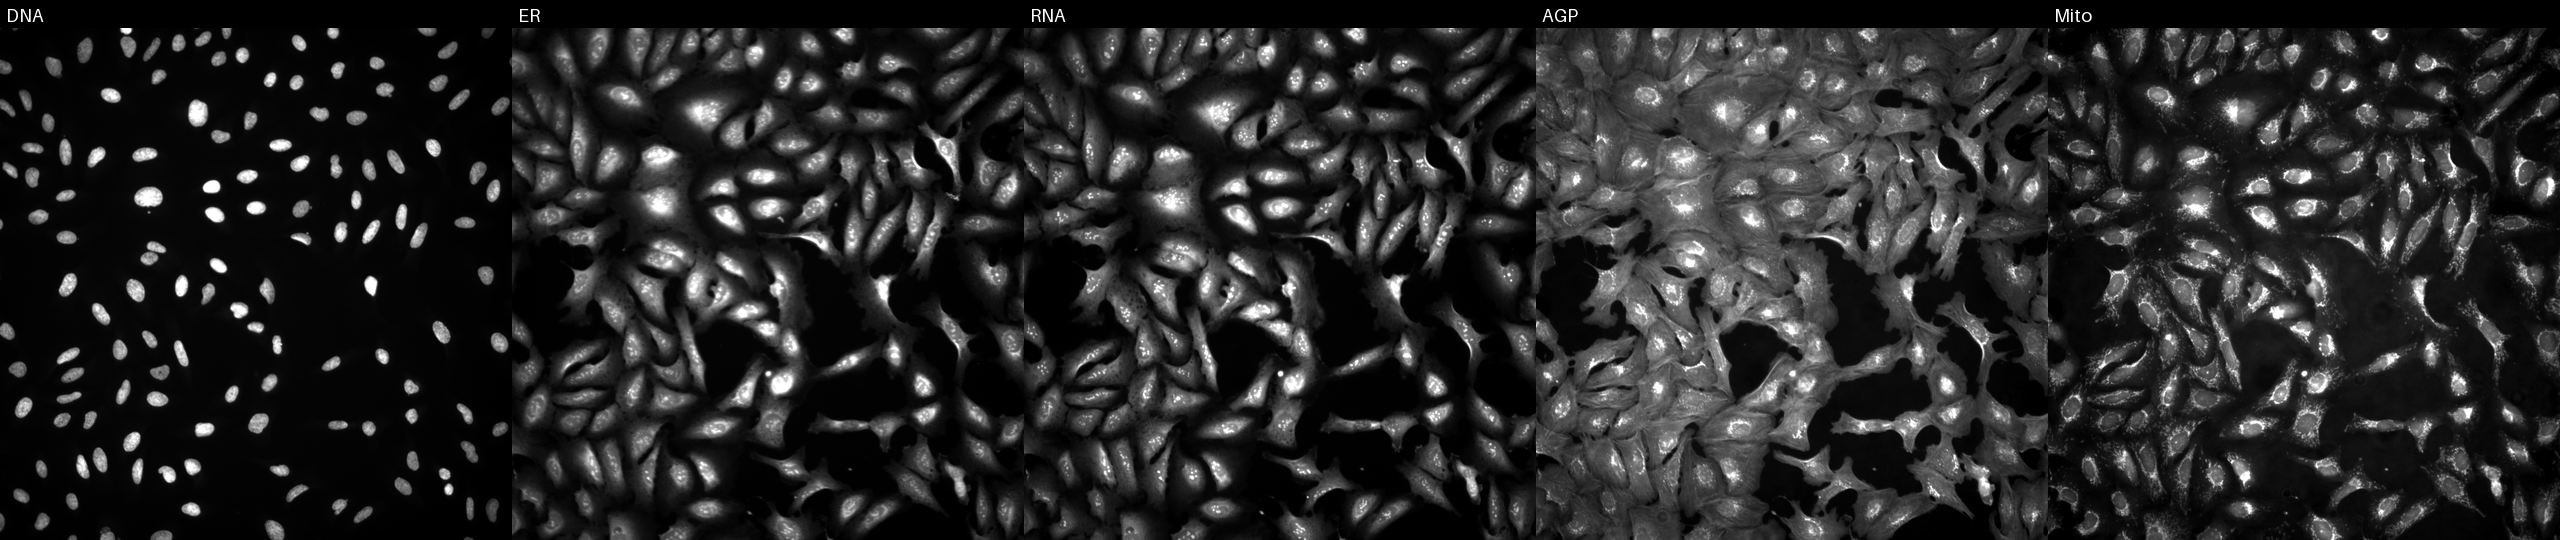
Five-channel Cell Painting image of U2OS cells with IGF1R overexpressed (ORF). Panels show, left to right, DNA (nuclei); ER (endoplasmic reticulum); RNA (nucleoli and cytoplasmic RNA); AGP (actin cytoskeleton, Golgi, and plasma membrane); Mito (mitochondria).